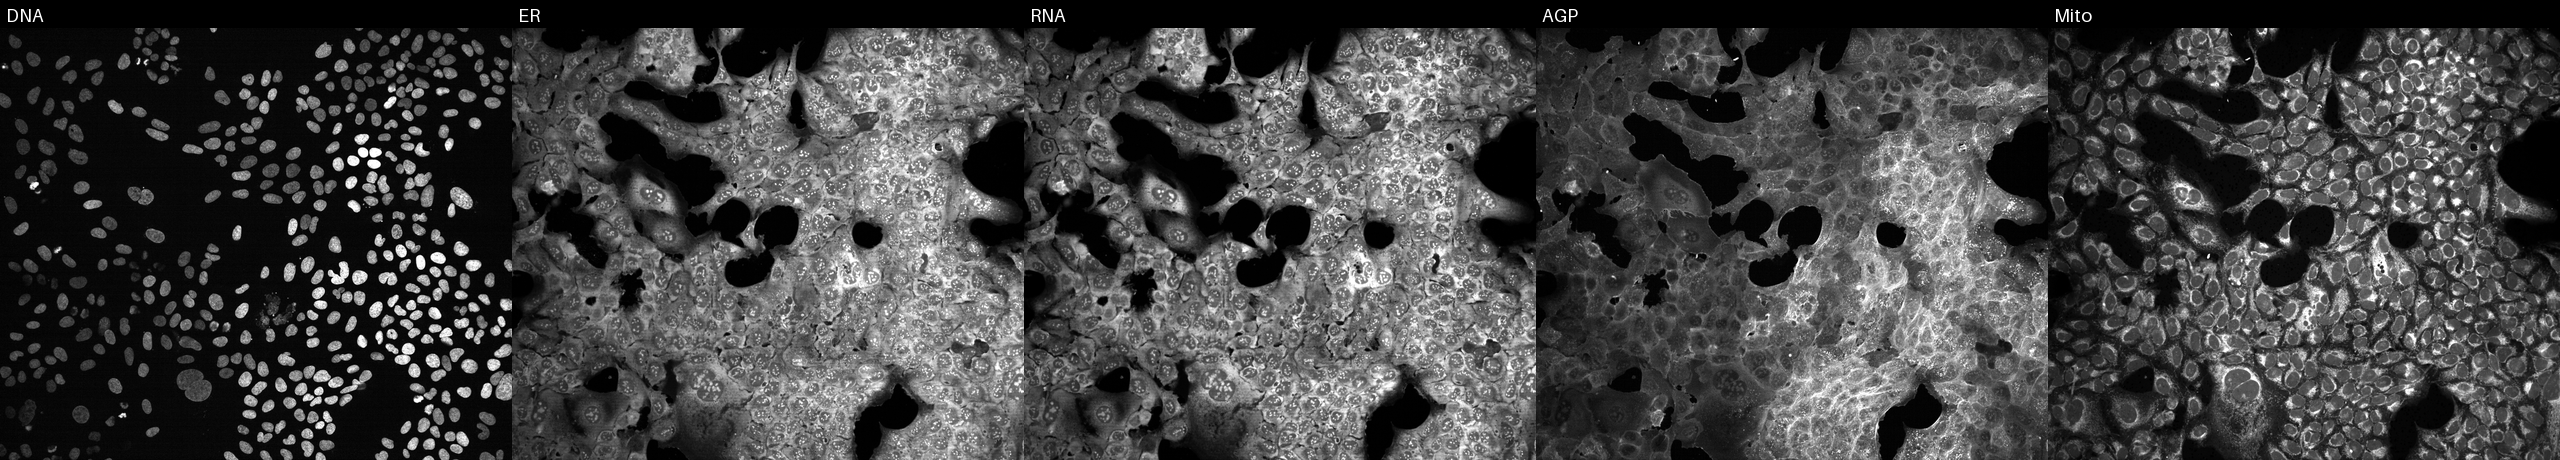
Five-channel Cell Painting image of U2OS cells exposed to the positive-control compound LY2109761 (JUMP id JCP2022_035095). Channels (left→right): DNA (nuclei); ER (endoplasmic reticulum); RNA (nucleoli and cytoplasmic RNA); AGP (actin cytoskeleton, Golgi, and plasma membrane); Mito (mitochondria).